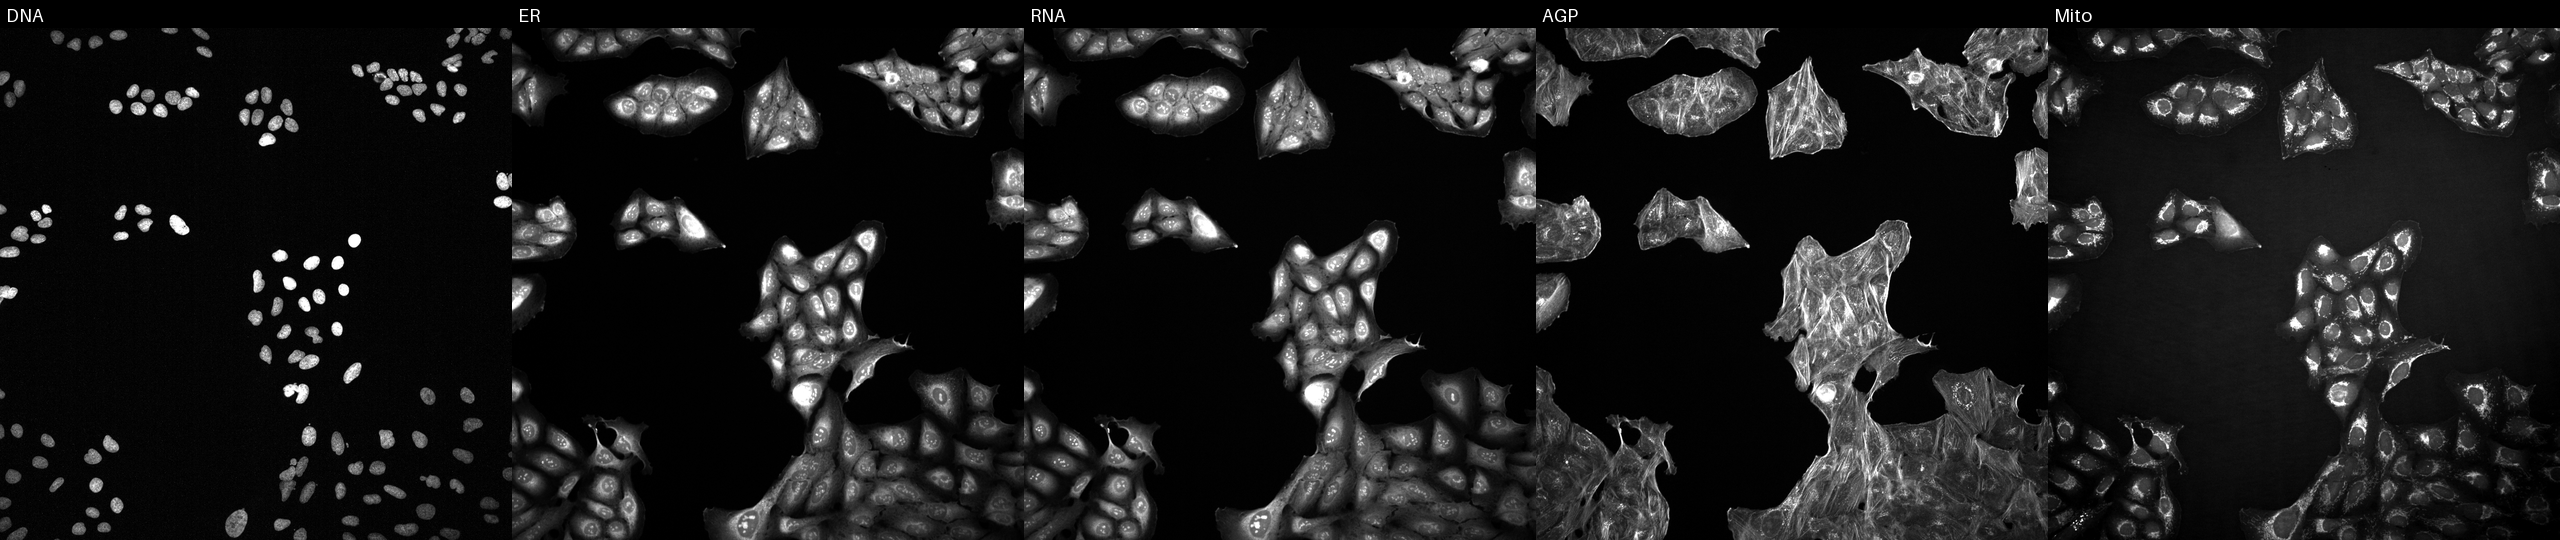
U2OS cells, Cell Painting assay, with an unidentified perturbation (not annotated in JUMP metadata). Channels (left→right): DNA, ER, RNA, AGP, and Mito. Each panel is percentile-stretched 16-bit fluorescence.